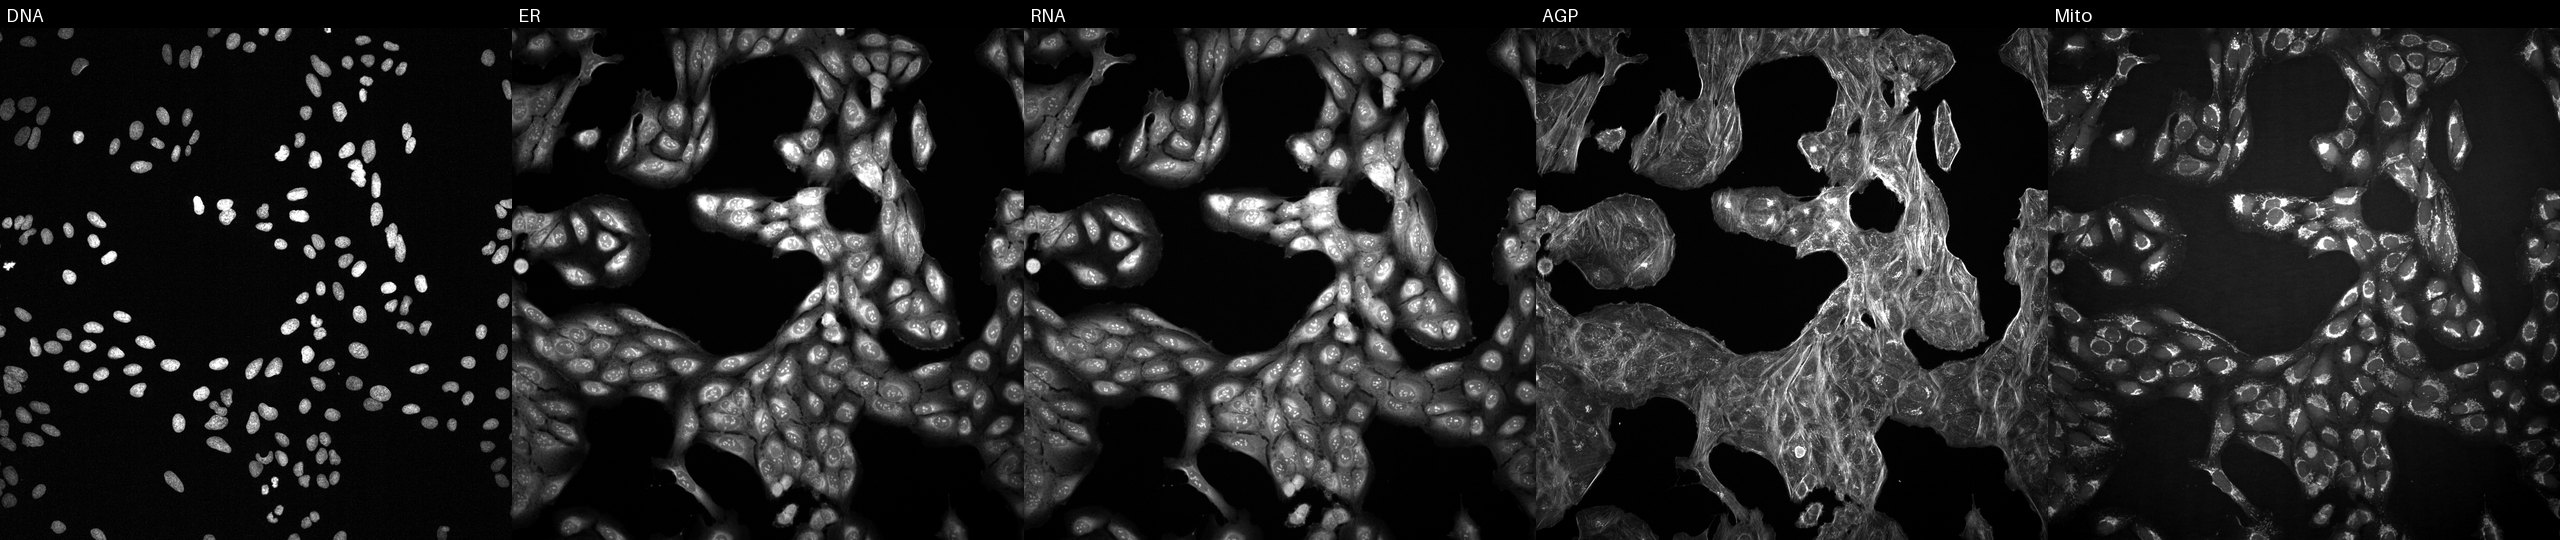
High-content fluorescence microscopy (Cell Painting). Cell line: U2OS. Perturbation: treated with a small-molecule compound (JUMP id JCP2022_033936). Panels show, left to right, DNA, ER, RNA, AGP, and Mito. Source 2, plate 1053600674, well F17.